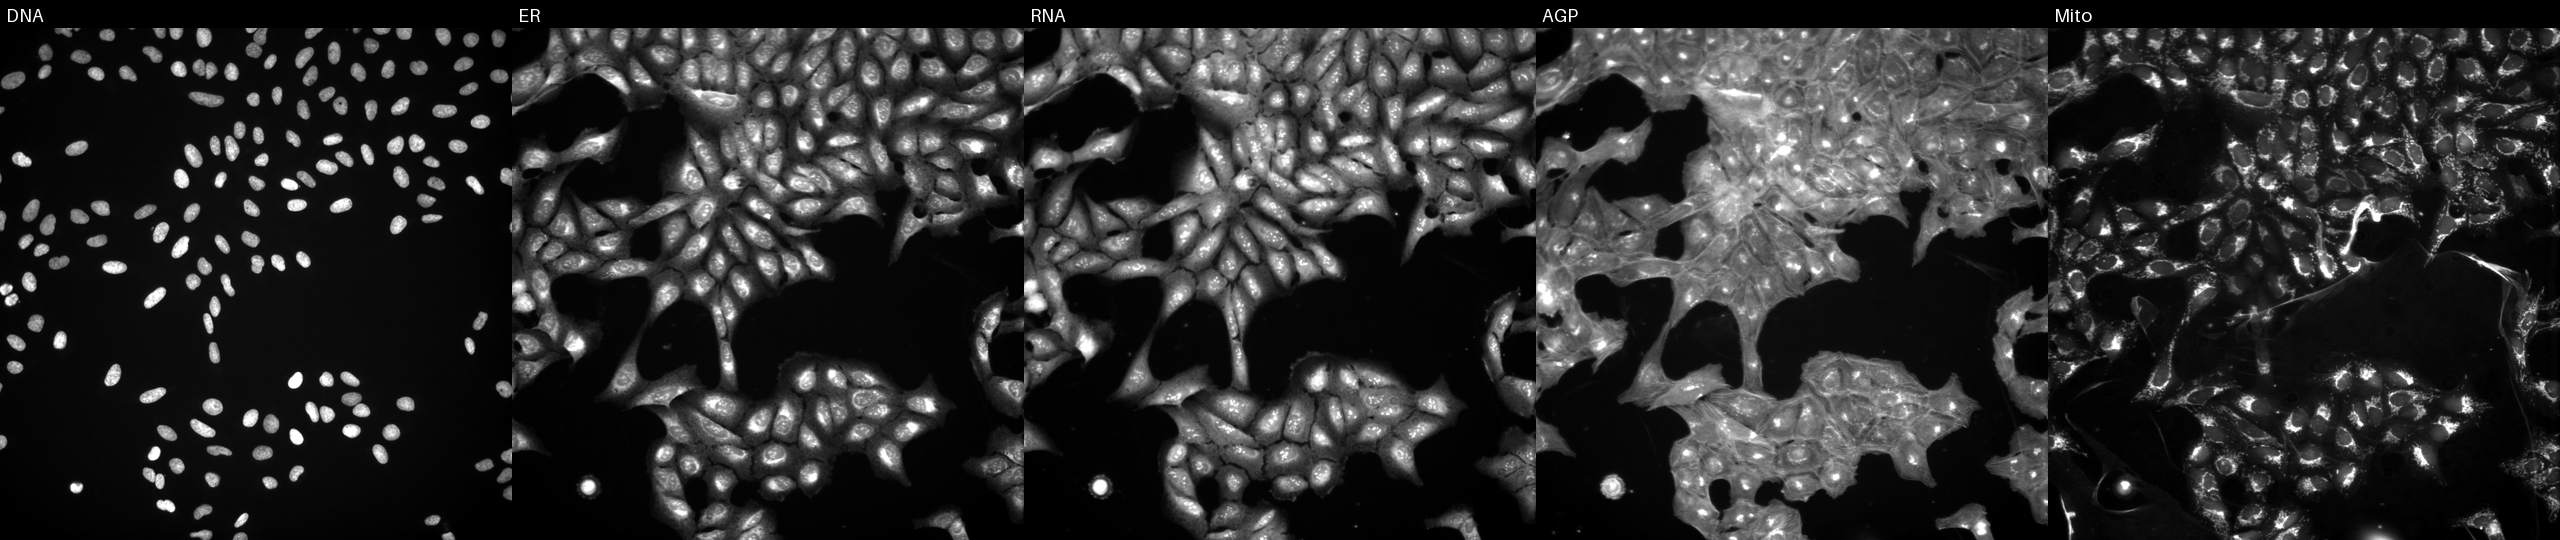
JUMP Cell Painting — COMPOUND plate. U2OS cells treated with a small-molecule compound. The five panels, left to right, show Hoechst 33342, concanavalin A, SYTO 14, phalloidin and WGA, MitoTracker.